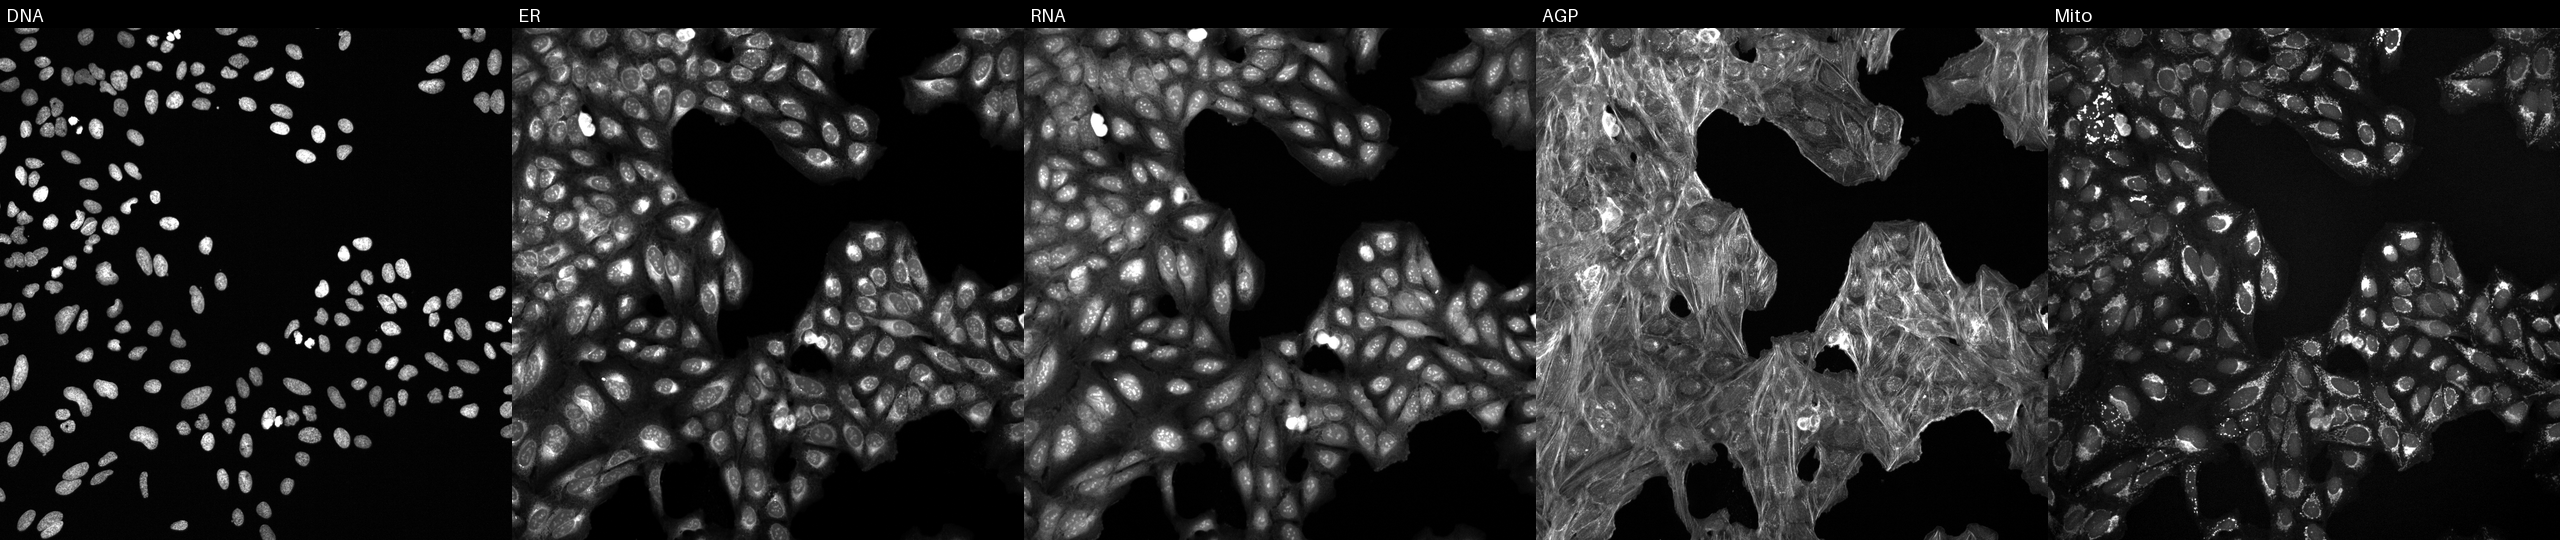
JUMP Cell Painting — TARGET2 plate. U2OS cells exposed to a small-molecule compound. From left to right: Hoechst 33342, concanavalin A, SYTO 14, phalloidin and WGA, MitoTracker.